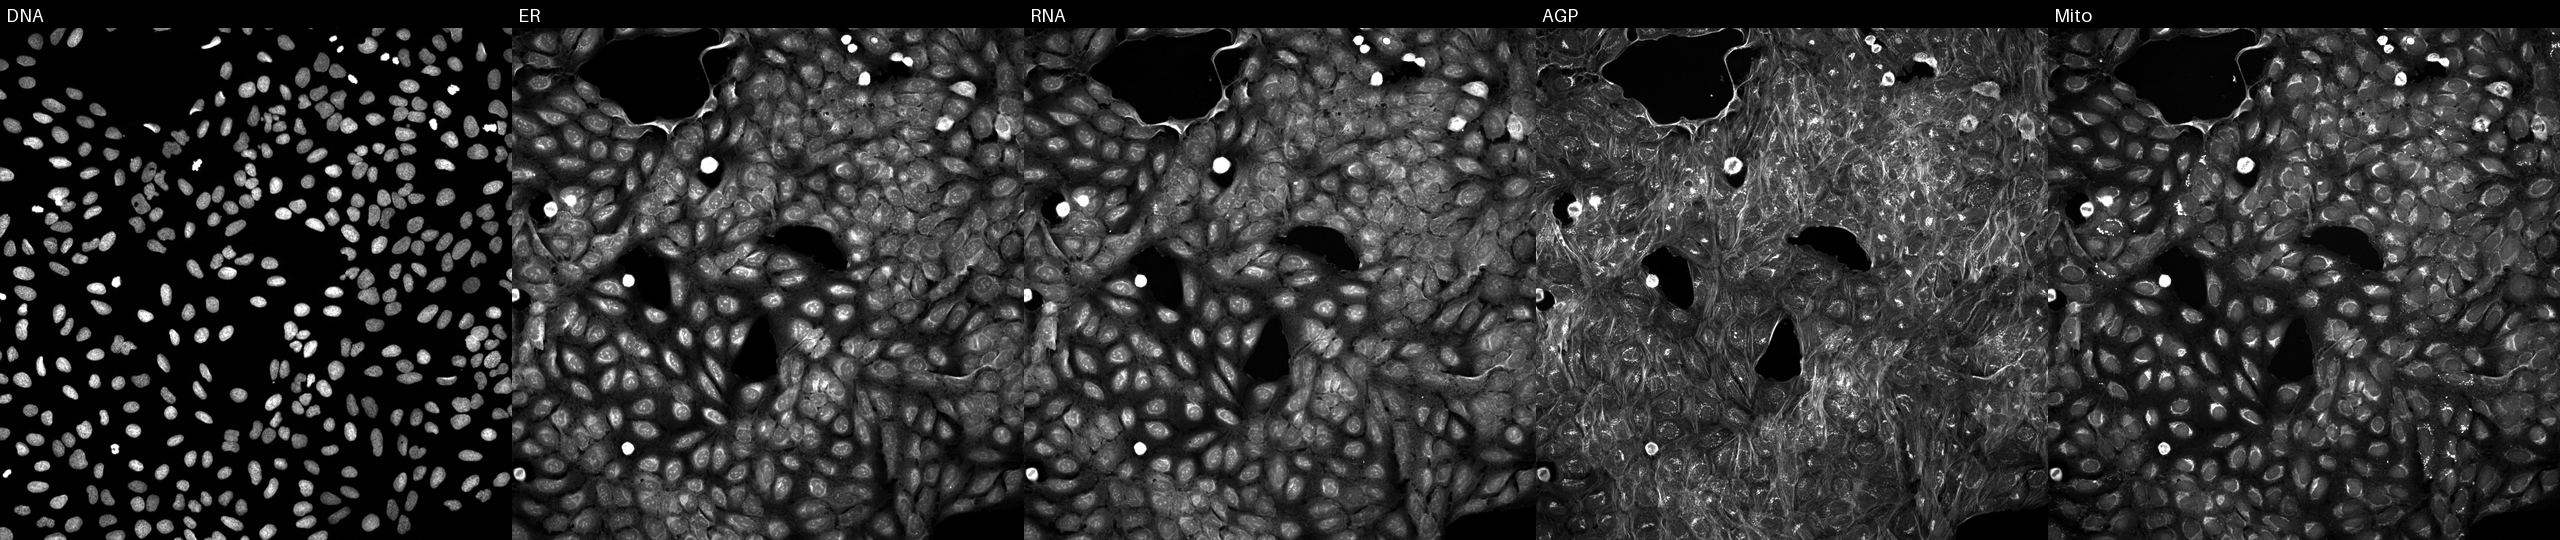
From left to right: DNA, ER, RNA, AGP, and Mito. U2OS osteosarcoma cells exposed to a small-molecule compound (InChIKey YAOYUPIFCTZISX-UHFFFAOYSA-N). Cell Painting assay, JUMP-CP dataset.